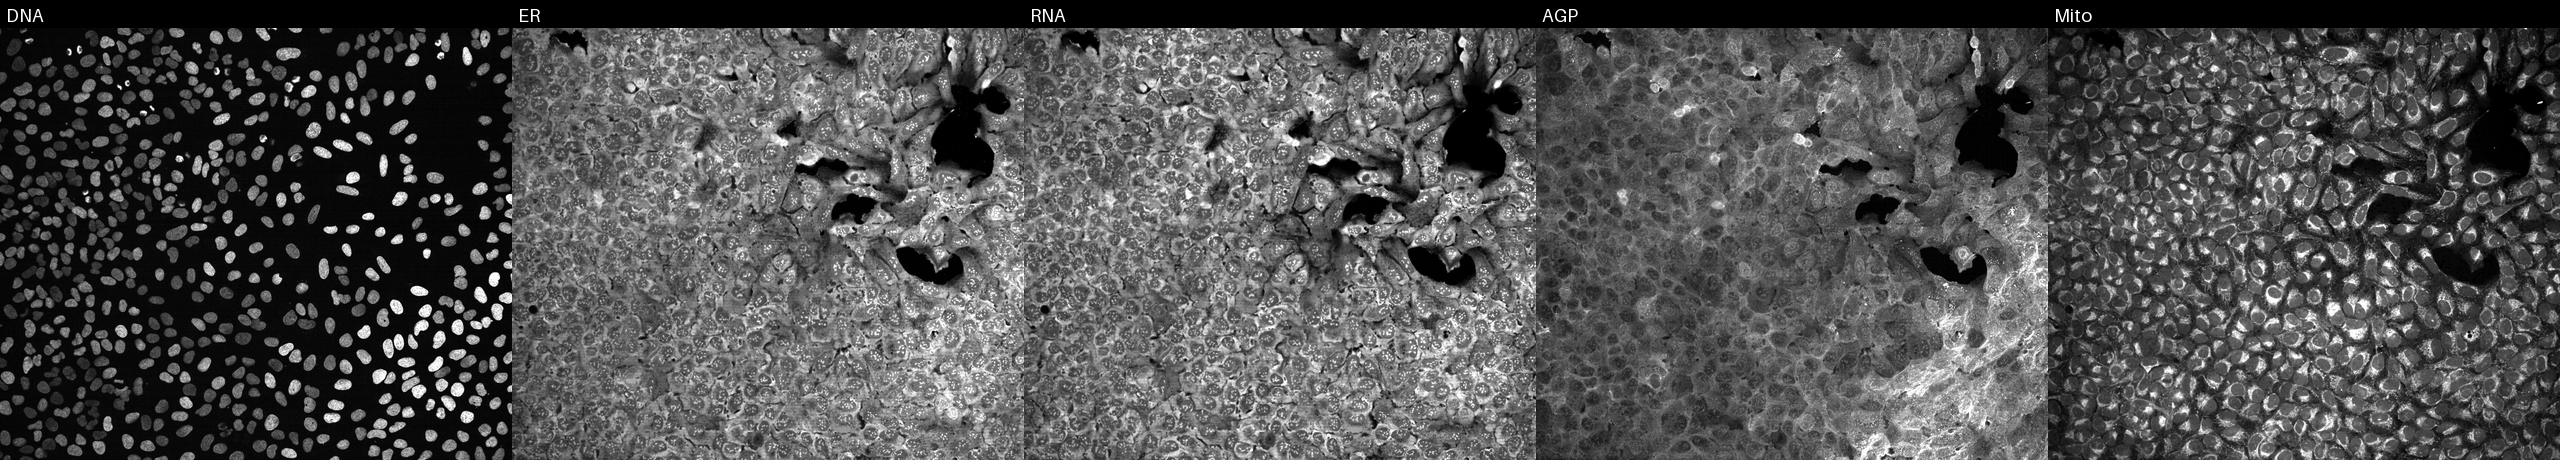
U2OS cells, Cell Painting assay, treated with dexamethasone (positive-control compound) (JUMP id JCP2022_025848). The five panels, left to right, show Hoechst 33342, concanavalin A, SYTO 14, phalloidin and WGA, MitoTracker. Each panel is percentile-stretched 16-bit fluorescence. Source 13, plate CP-CC9-R2-02, well K01.